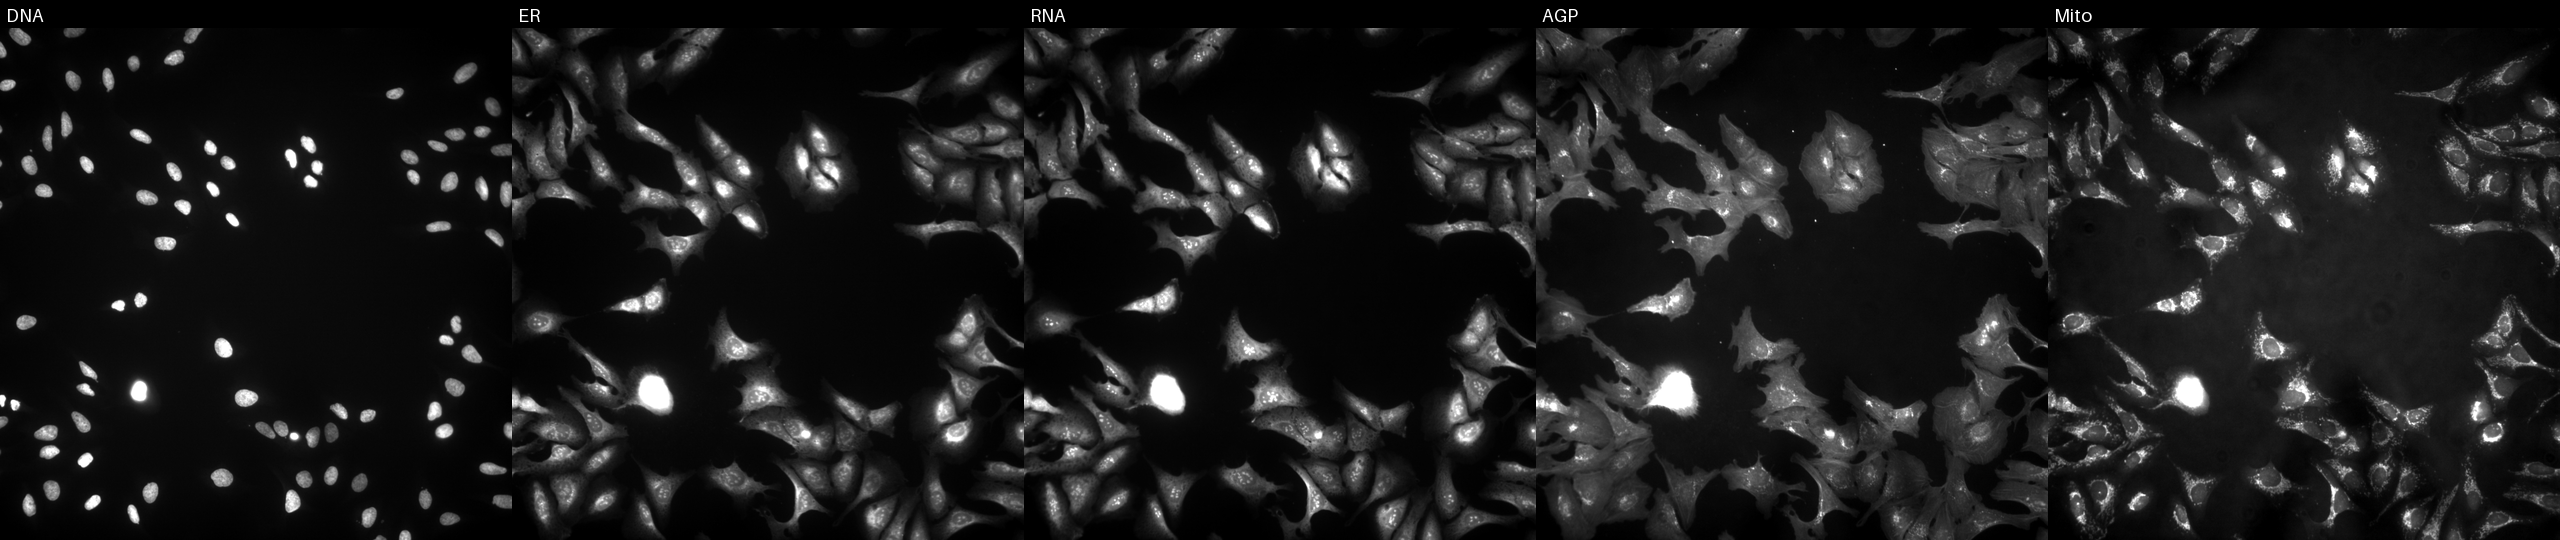
JUMP Cell Painting — ORF plate. U2OS cells overexpressing GLRA3 via ORF transduction. Panels show, left to right, DNA, ER, RNA, AGP, and Mito. Source 4, plate BR00123506, well I17.